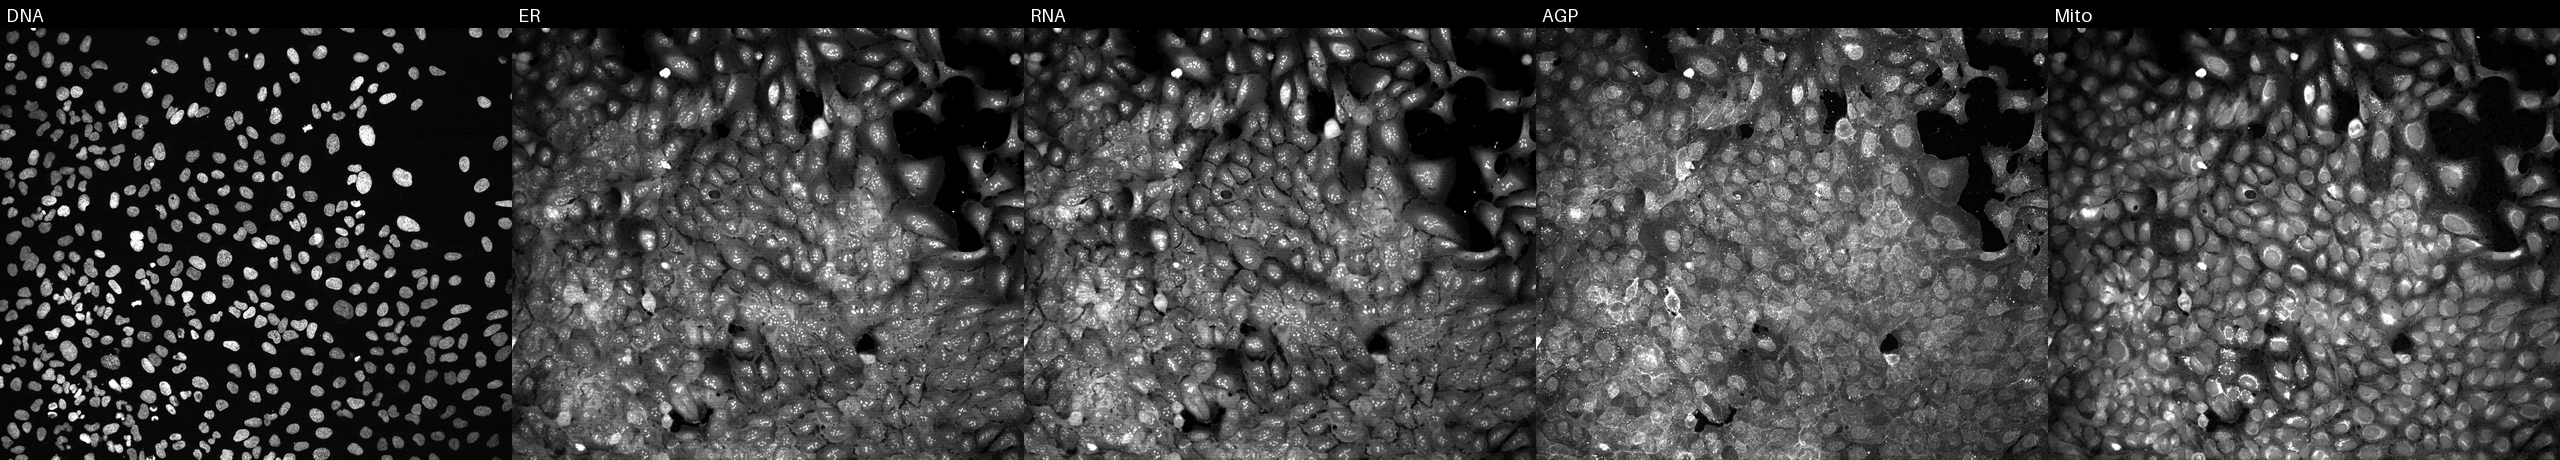
U2OS cells, Cell Painting assay, with no CRISPR guide (negative control) (JUMP id JCP2022_800001). Channels (left→right): DNA (nuclei); ER (endoplasmic reticulum); RNA (nucleoli and cytoplasmic RNA); AGP (actin cytoskeleton, Golgi, and plasma membrane); Mito (mitochondria). Each panel is percentile-stretched 16-bit fluorescence.